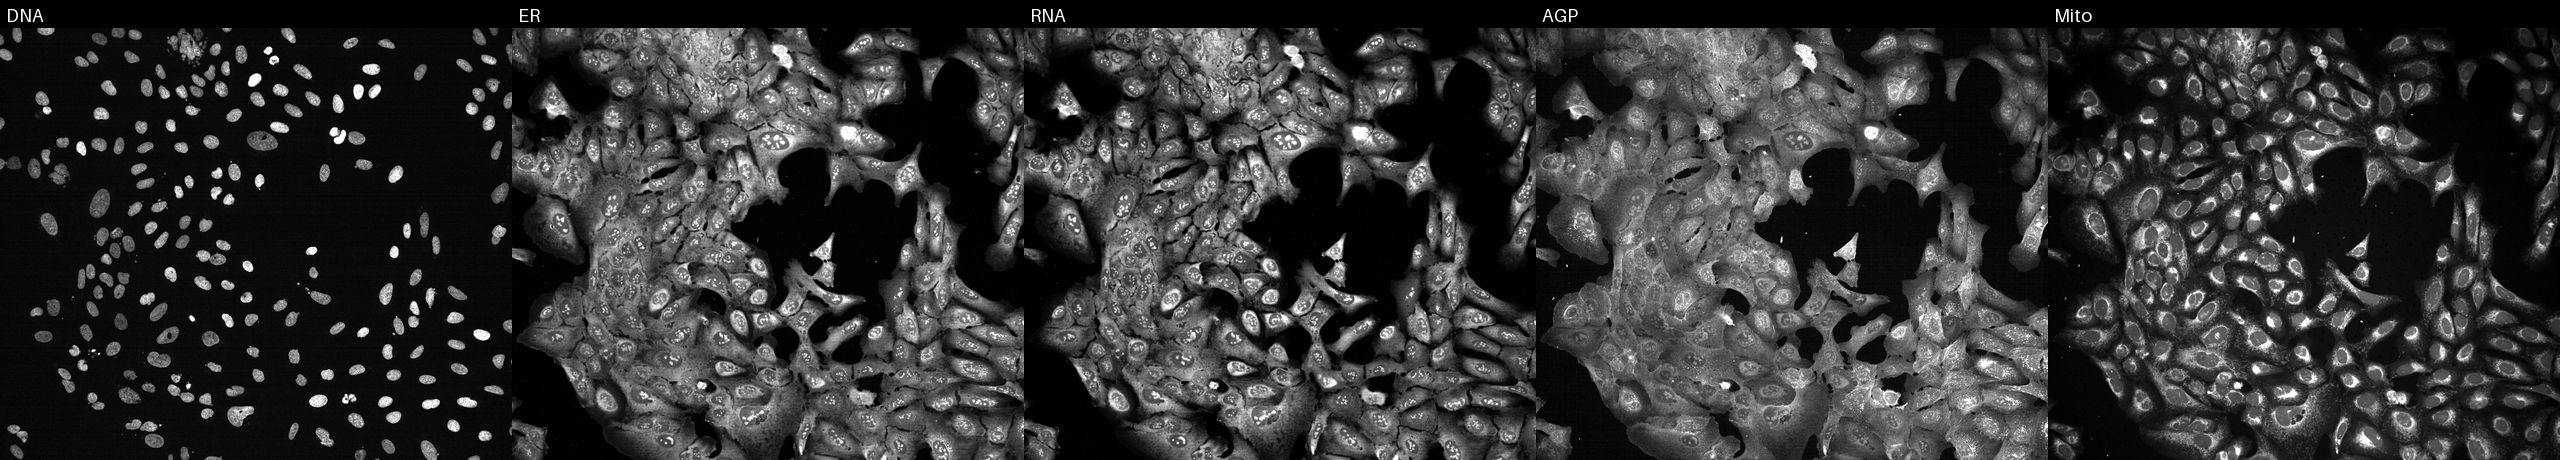
This image strip shows the five Cell Painting channels for a single field of U2OS cells following CRISPR knockout of AGL (JUMP id JCP2022_800307). From left to right: DNA (nuclei); ER (endoplasmic reticulum); RNA (nucleoli and cytoplasmic RNA); AGP (actin cytoskeleton, Golgi, and plasma membrane); Mito (mitochondria). Source 13, plate CP-CC9-R2-02, well K03.